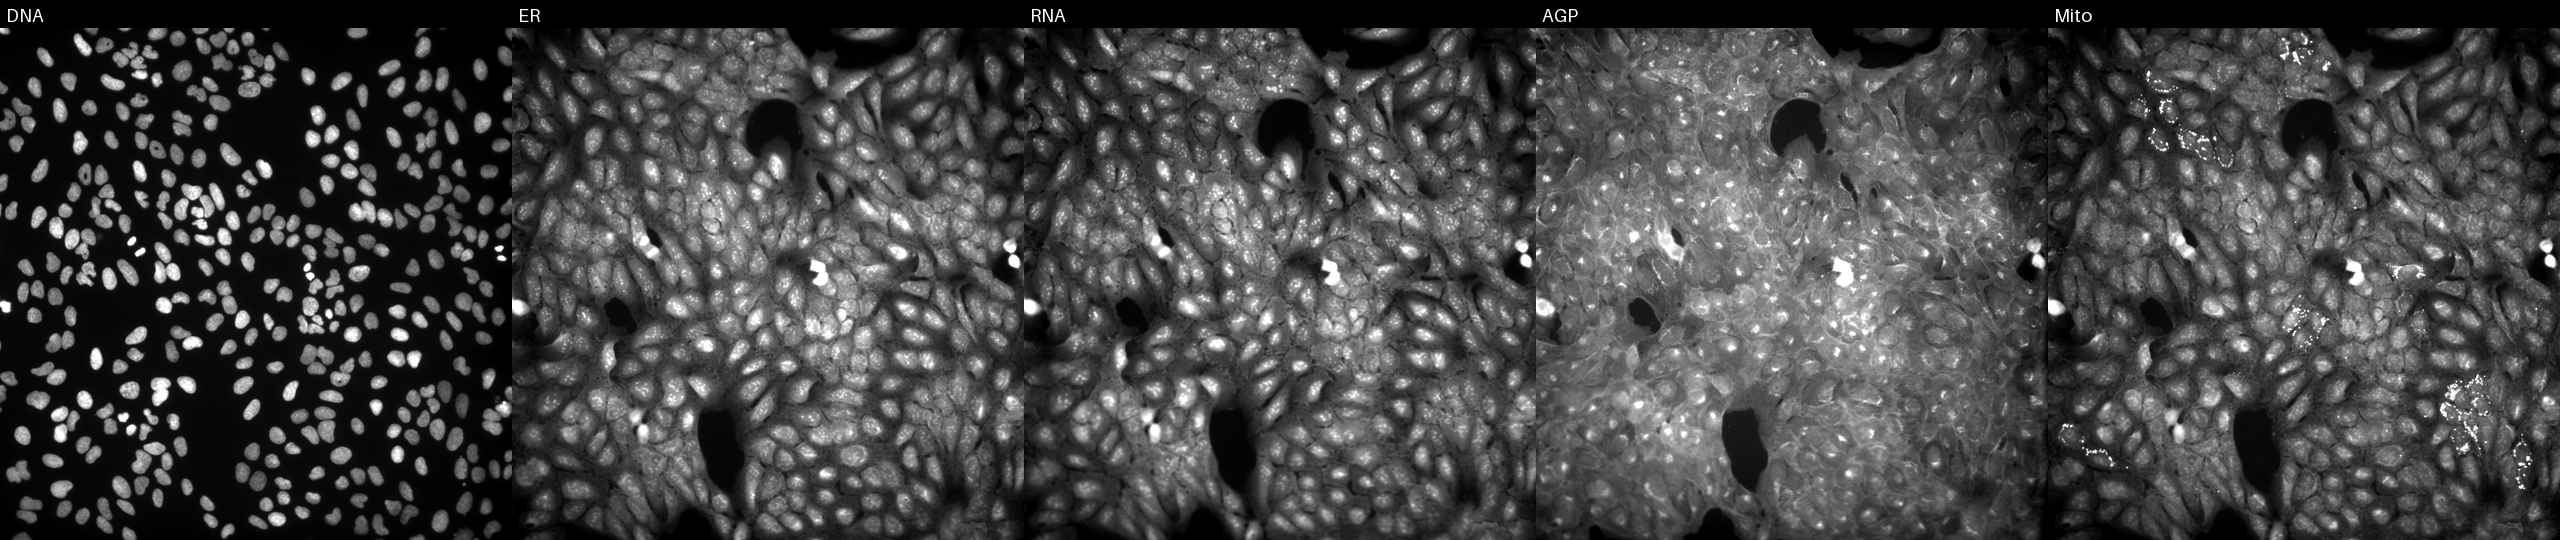
High-content fluorescence microscopy (Cell Painting). Cell line: U2OS. Perturbation: perturbed with a small-molecule compound (InChIKey MMNMEYWUIYBJJM-UHFFFAOYSA-N) (JUMP id JCP2022_055100). From left to right: DNA (nuclei); ER (endoplasmic reticulum); RNA (nucleoli and cytoplasmic RNA); AGP (actin cytoskeleton, Golgi, and plasma membrane); Mito (mitochondria).